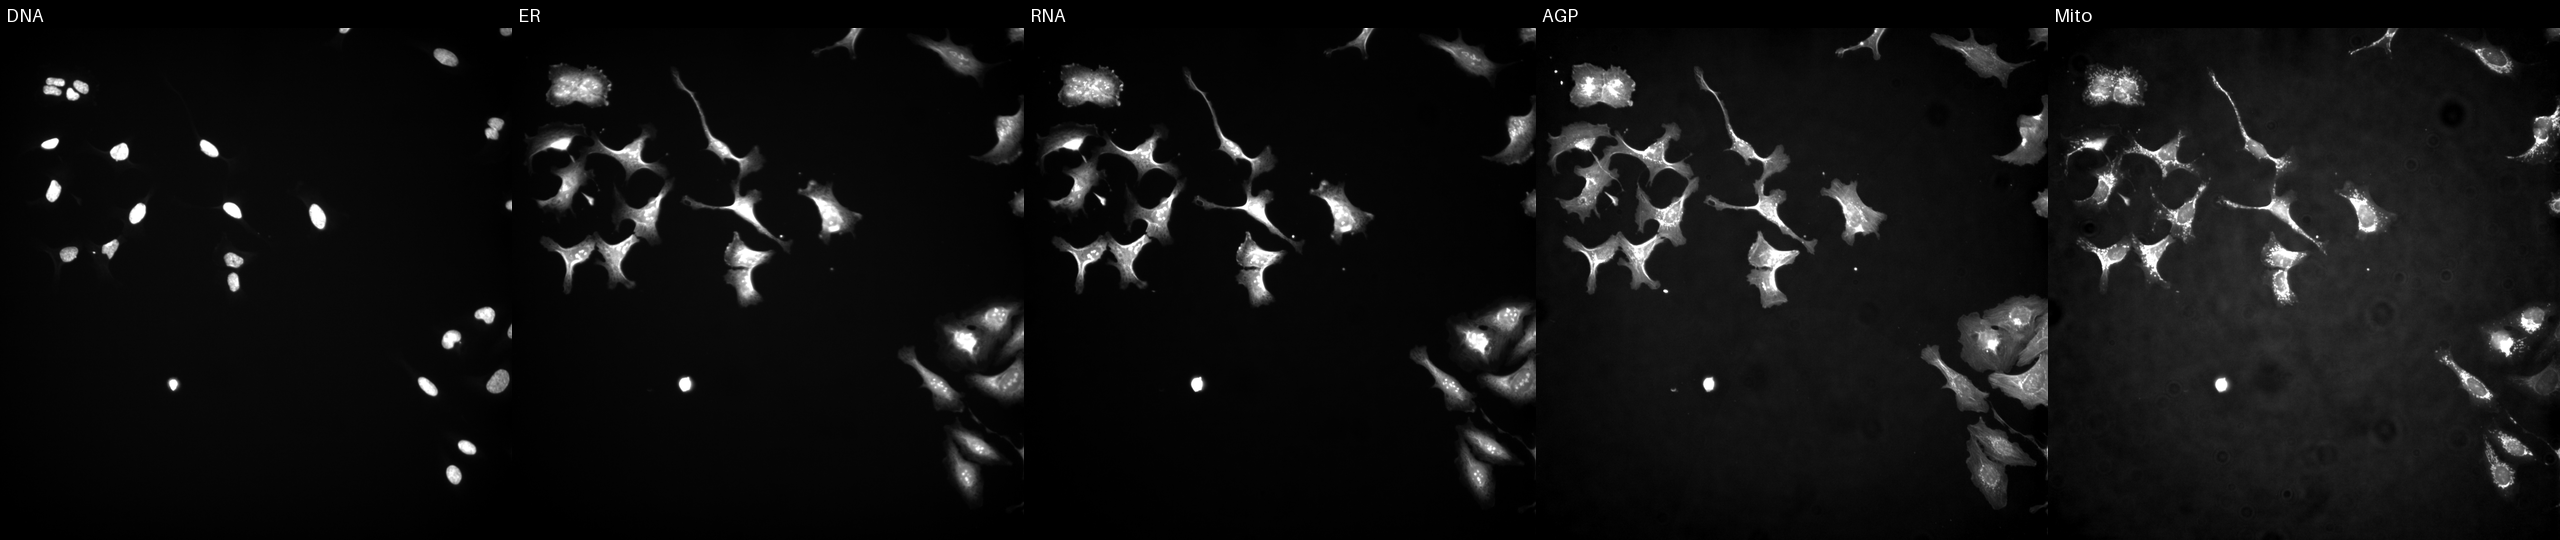
This image strip shows the five Cell Painting channels for a single field of U2OS cells with SIX2 overexpressed (ORF). Panels show, left to right, Hoechst 33342, concanavalin A, SYTO 14, phalloidin and WGA, MitoTracker.